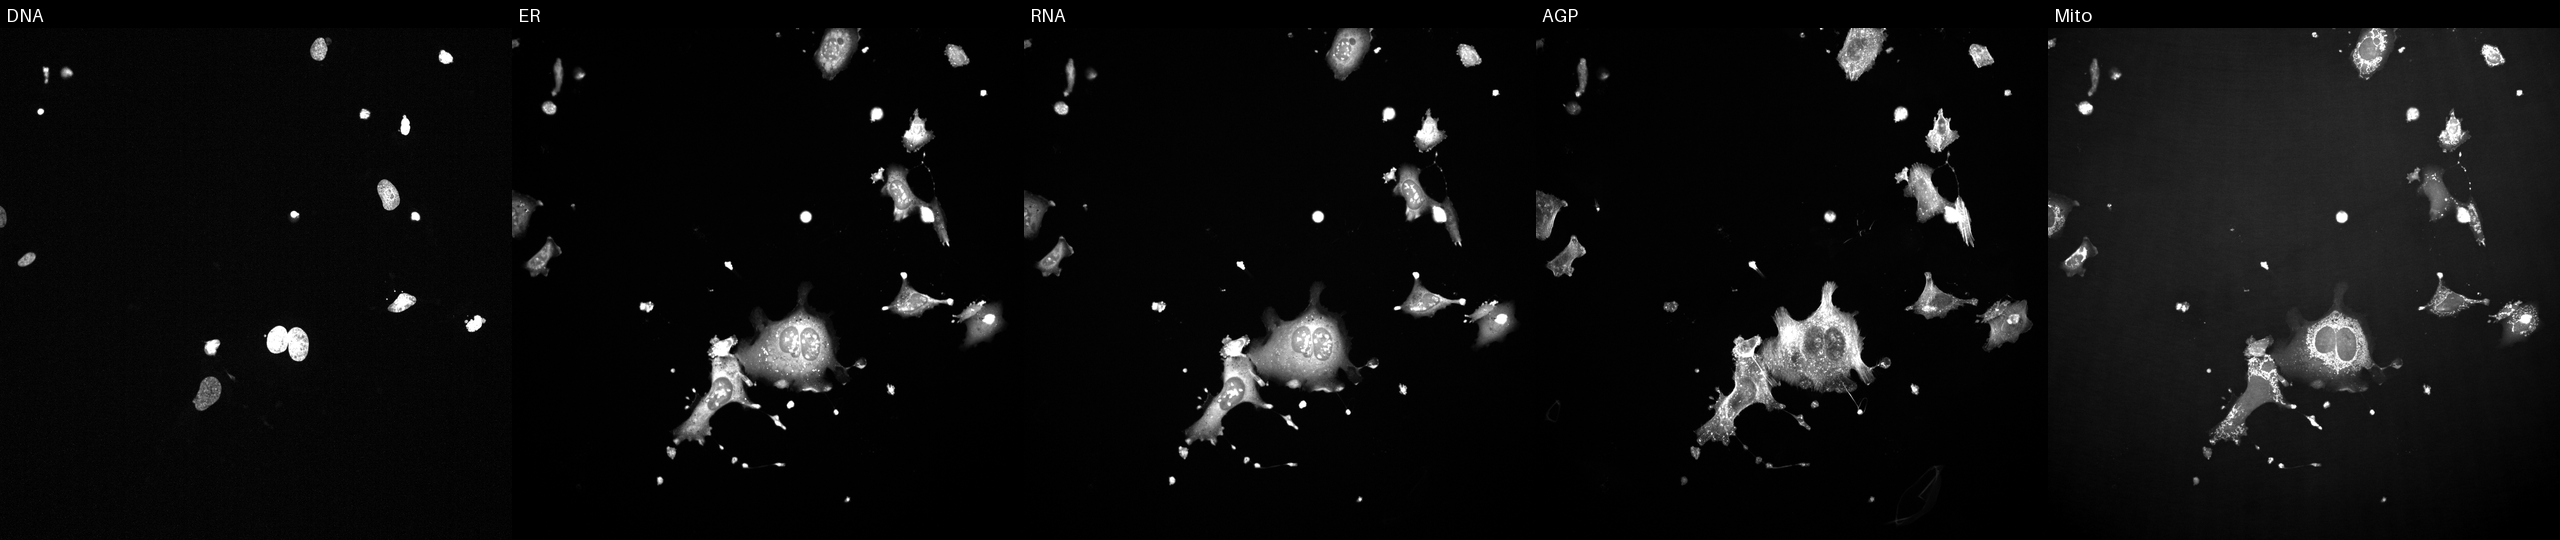
U2OS cells, Cell Painting assay, exposed to a small-molecule compound (InChIKey VSVFLGPUZJTBSD-UHFFFAOYSA-N). From left to right: DNA, ER, RNA, AGP, and Mito. Each panel is percentile-stretched 16-bit fluorescence.